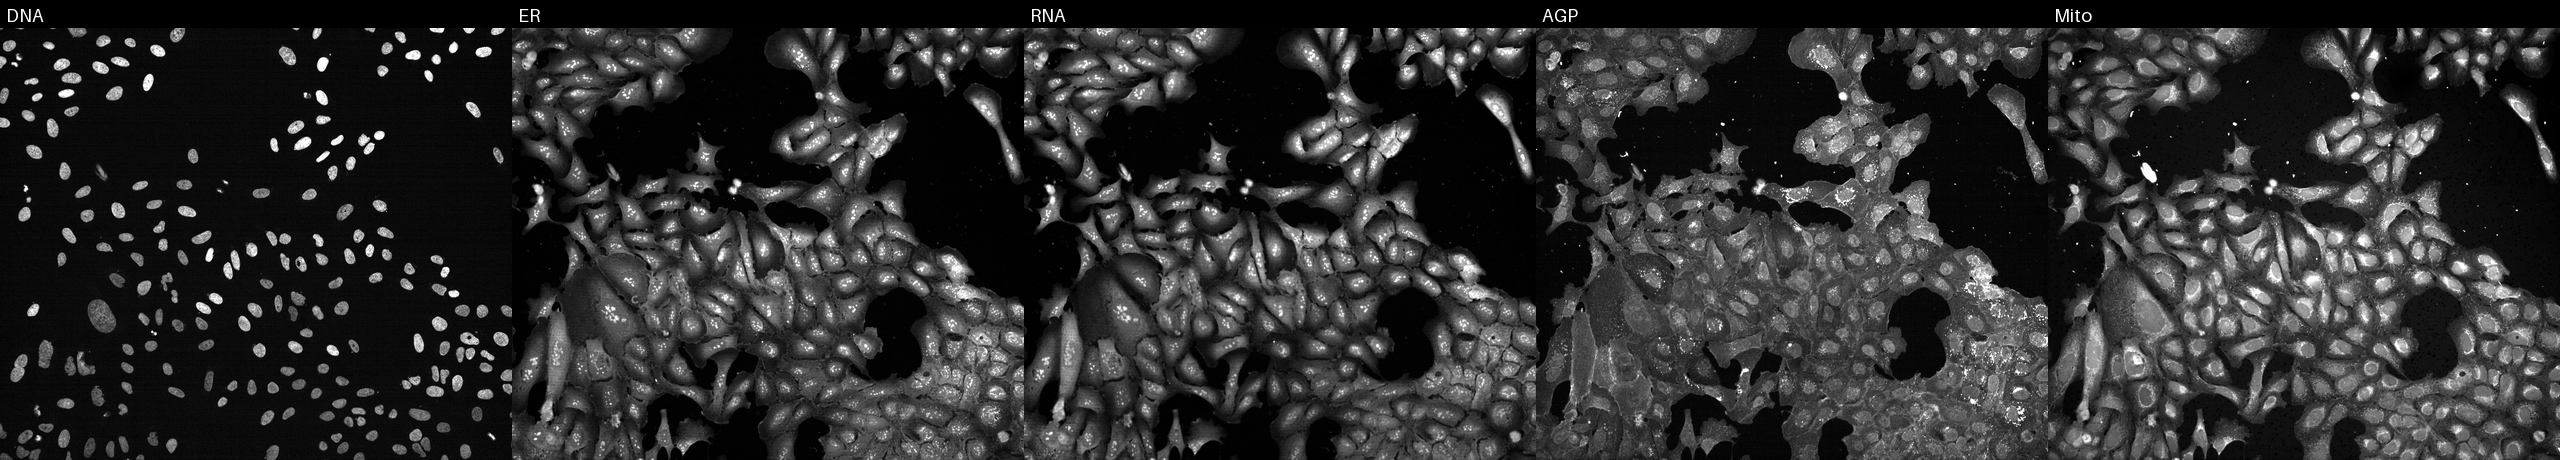
High-content fluorescence microscopy (Cell Painting). Cell line: U2OS. Perturbation: following CRISPR knockout of CCL14. The five panels, left to right, show DNA (nuclei); ER (endoplasmic reticulum); RNA (nucleoli and cytoplasmic RNA); AGP (actin cytoskeleton, Golgi, and plasma membrane); Mito (mitochondria).